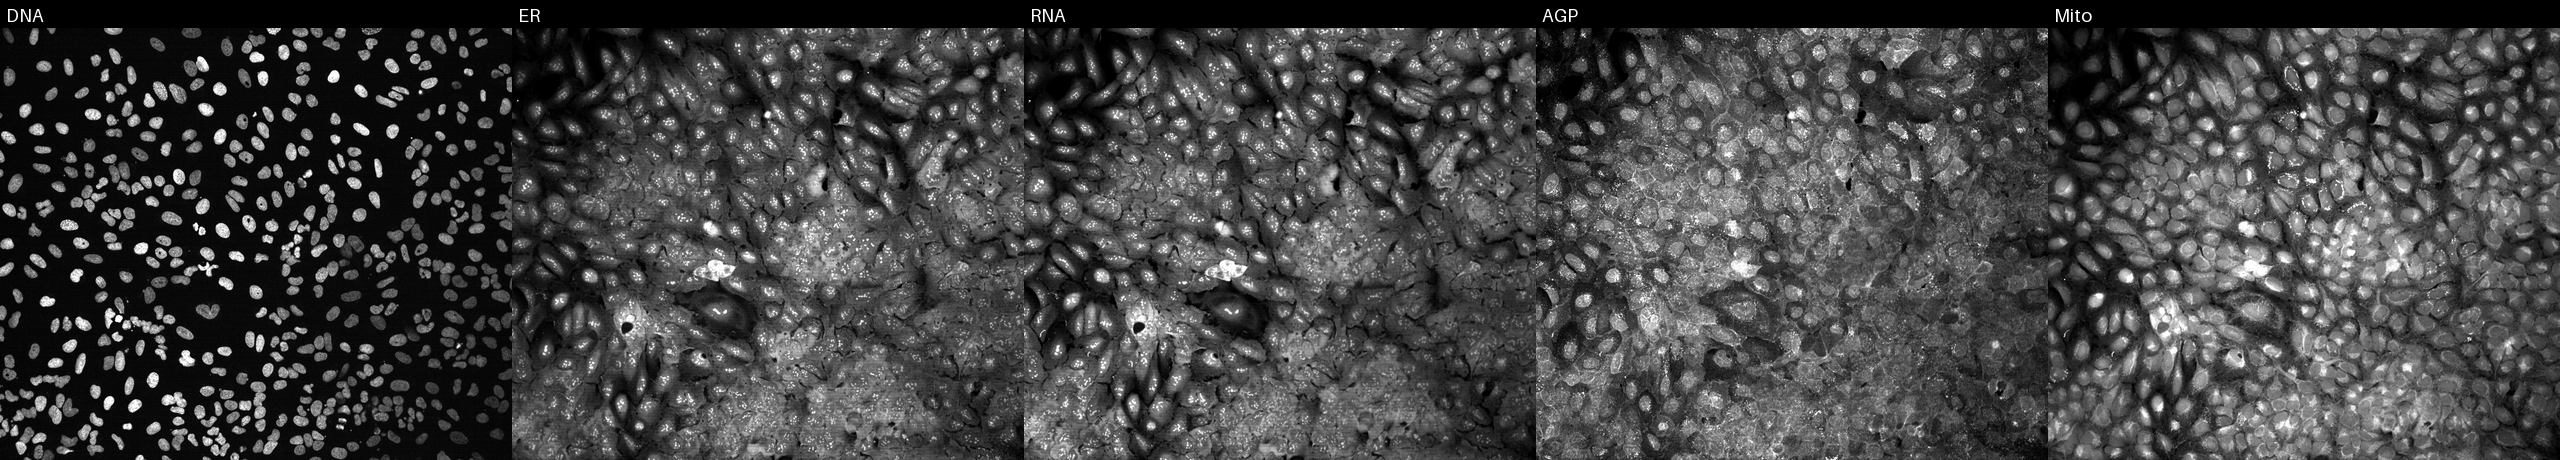
U2OS cells, Cell Painting assay, with BAG4 knocked out by CRISPR. Panels show, left to right, DNA (nuclei); ER (endoplasmic reticulum); RNA (nucleoli and cytoplasmic RNA); AGP (actin cytoskeleton, Golgi, and plasma membrane); Mito (mitochondria). Each panel is percentile-stretched 16-bit fluorescence. Source 13, plate CP-CC9-R1-02, well E21.